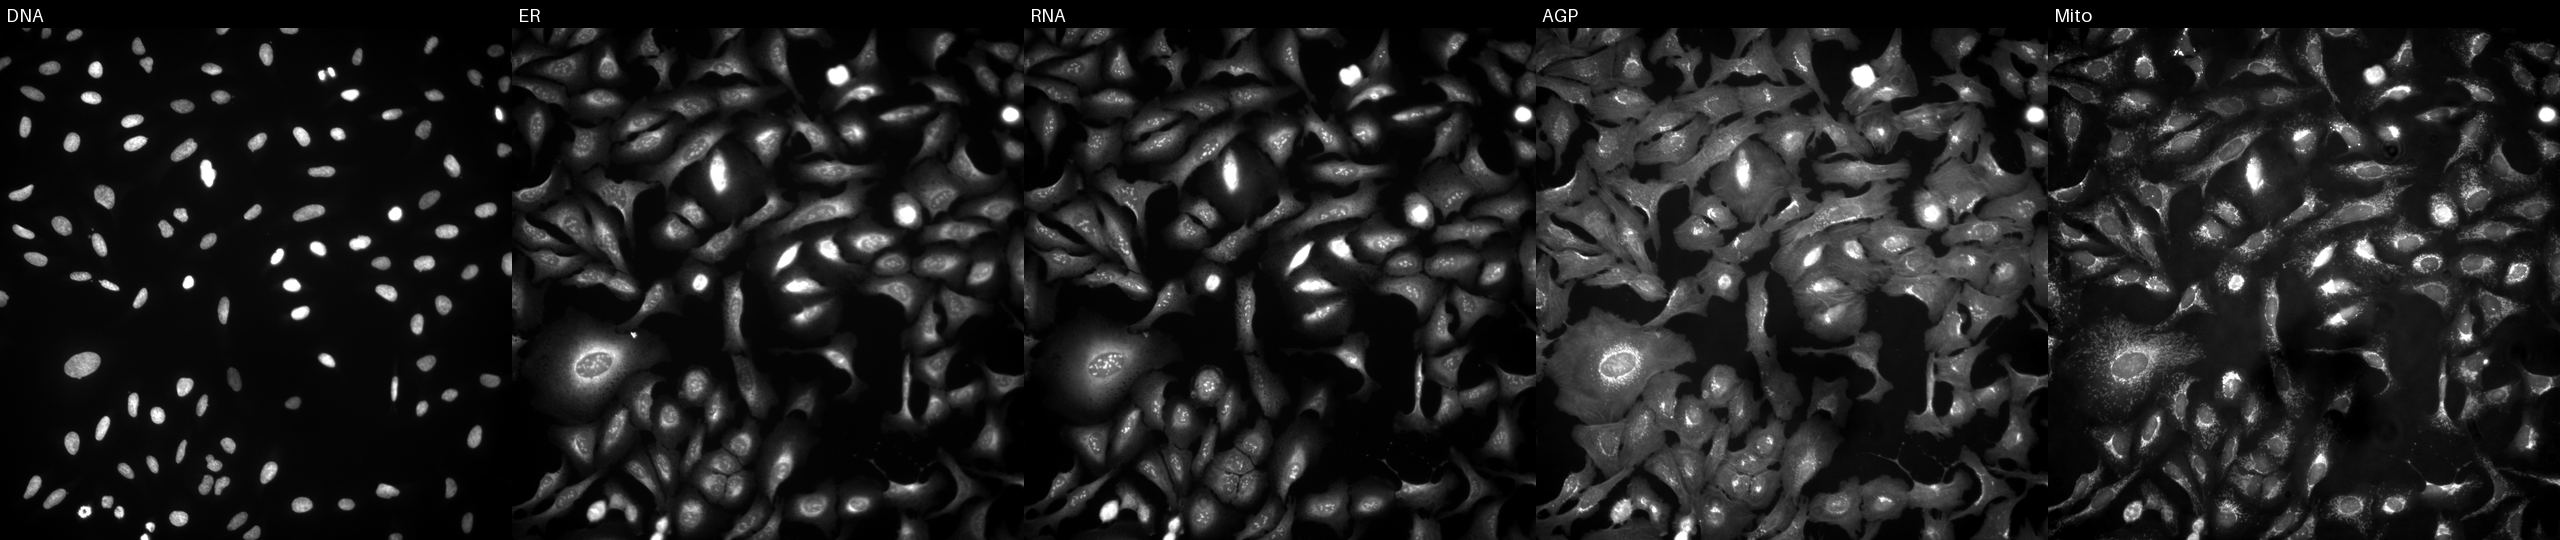
U2OS cells, Cell Painting assay, overexpressing IFIH1 via ORF transduction. Panels show, left to right, Hoechst 33342, concanavalin A, SYTO 14, phalloidin and WGA, MitoTracker. Each panel is percentile-stretched 16-bit fluorescence.